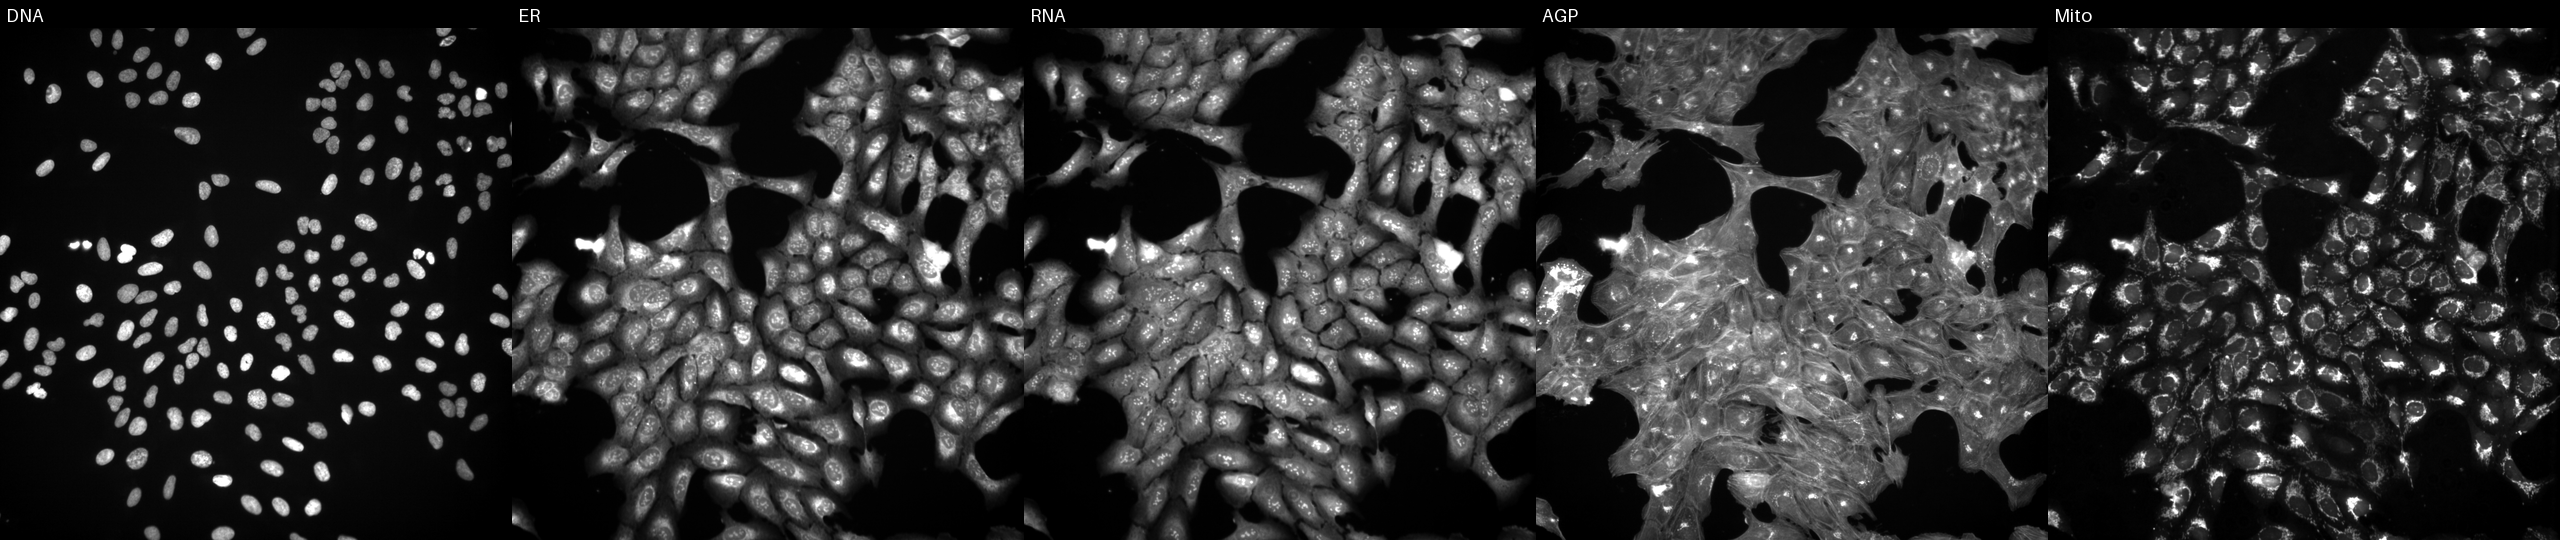
JUMP Cell Painting — TARGET2 plate. U2OS cells treated with DMSO vehicle only (negative control). The five panels, left to right, show Hoechst 33342, concanavalin A, SYTO 14, phalloidin and WGA, MitoTracker.